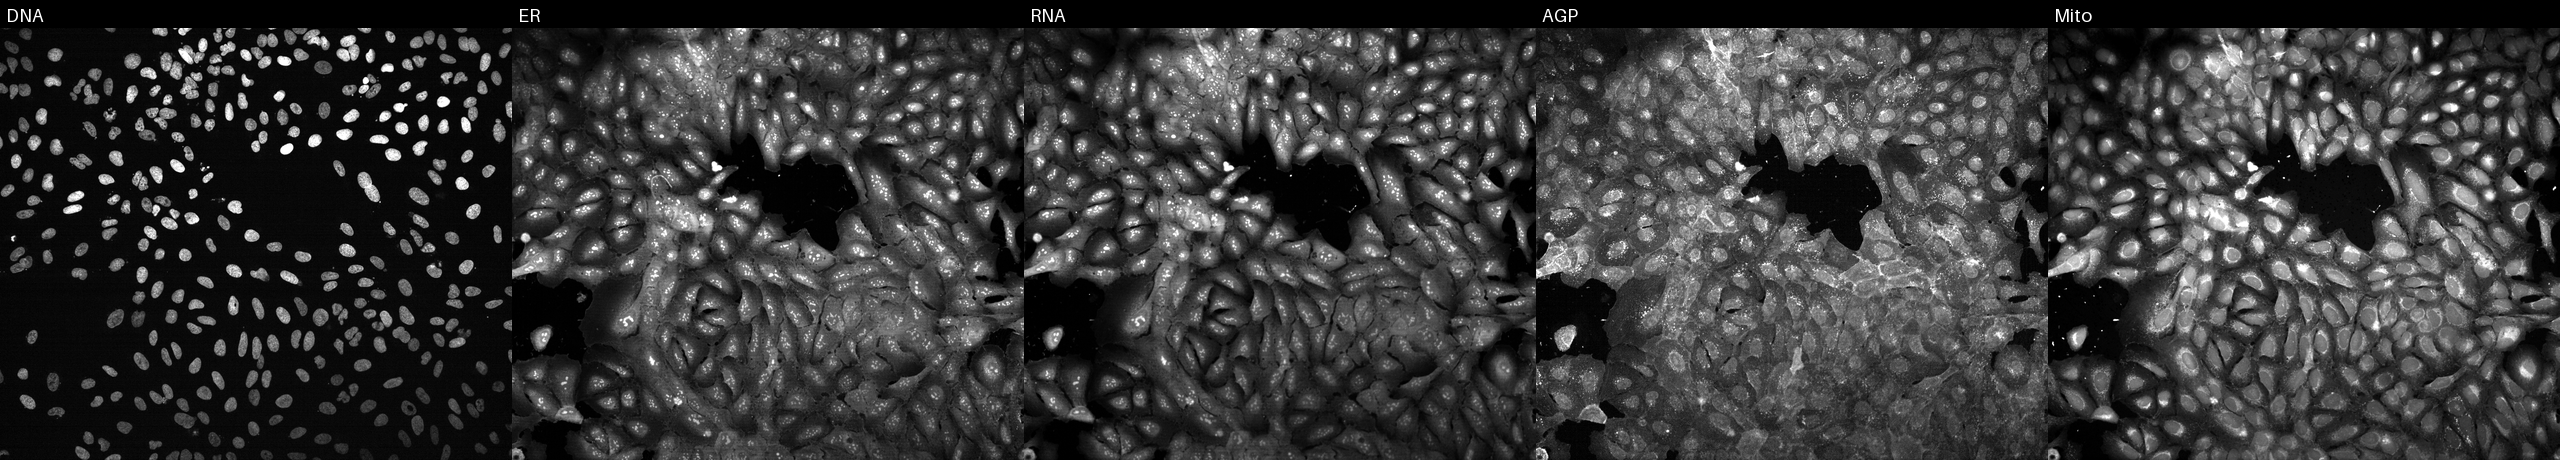
High-content fluorescence microscopy (Cell Painting). Cell line: U2OS. Perturbation: following CRISPR knockout of AMDHD2 (JUMP id JCP2022_800438). Channels (left→right): DNA (nuclei); ER (endoplasmic reticulum); RNA (nucleoli and cytoplasmic RNA); AGP (actin cytoskeleton, Golgi, and plasma membrane); Mito (mitochondria).